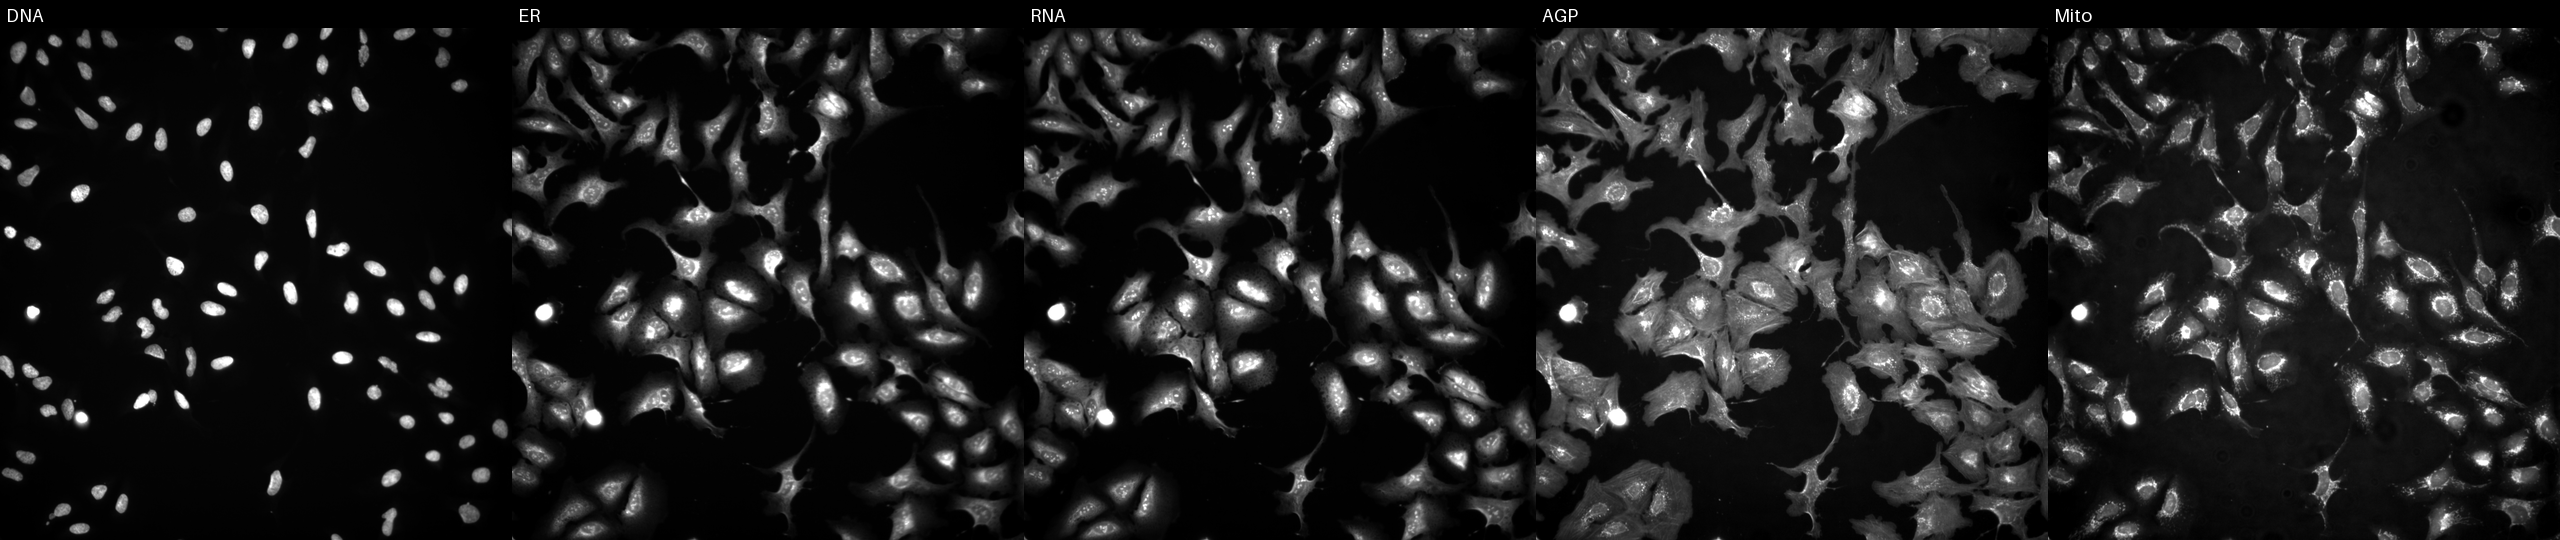
This image strip shows the five Cell Painting channels for a single field of U2OS cells with HIPK2 overexpressed (ORF). The five panels, left to right, show DNA, ER, RNA, AGP, and Mito.